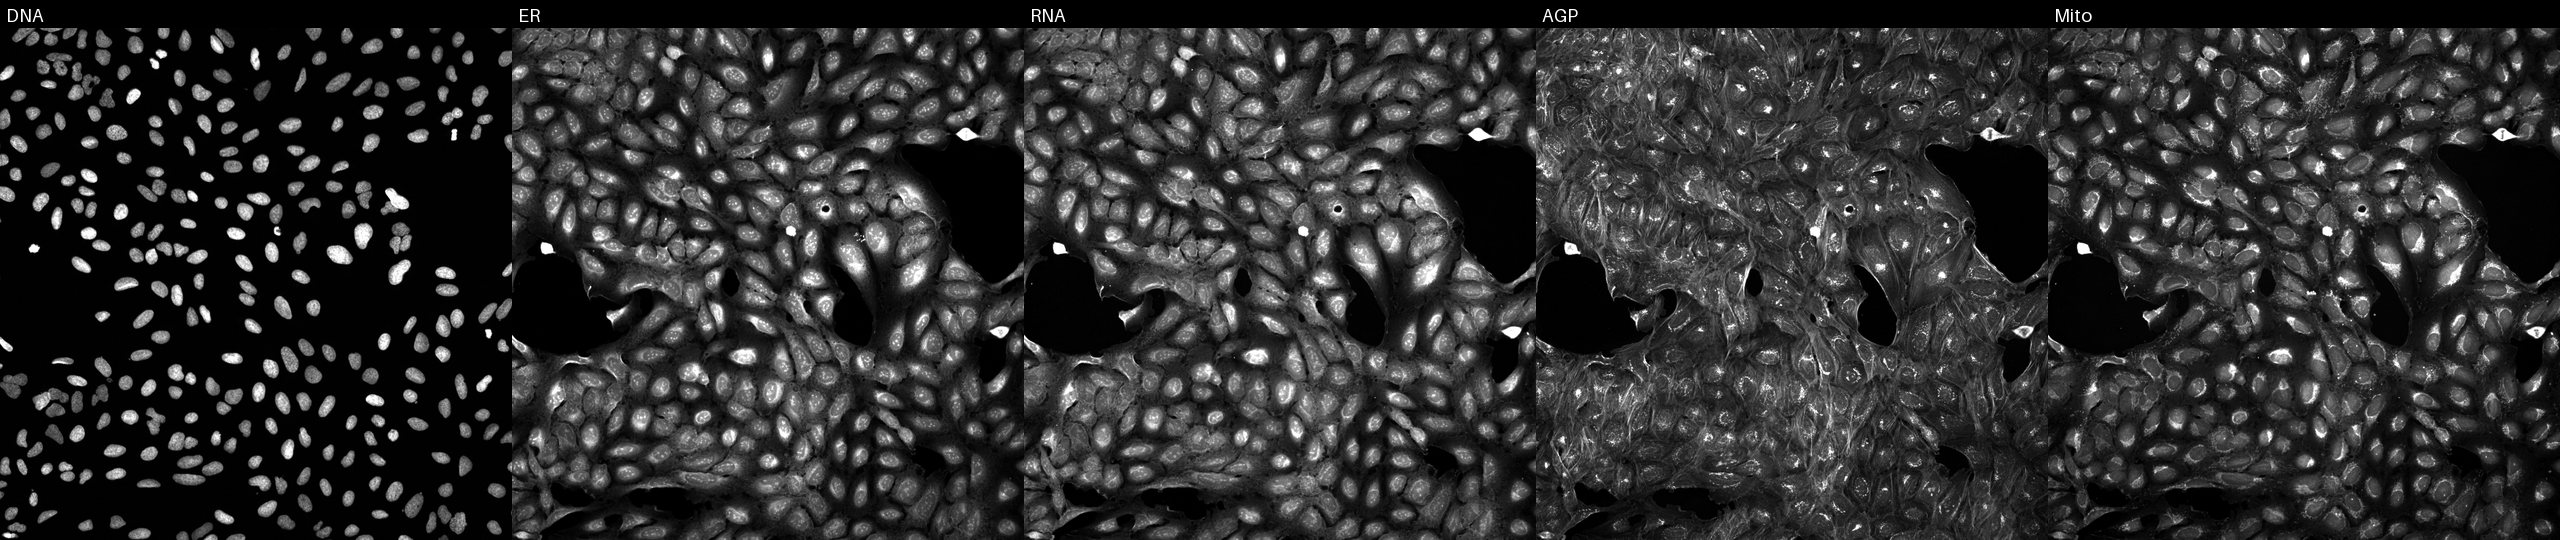
This image strip shows the five Cell Painting channels for a single field of U2OS cells exposed to a small-molecule compound (InChIKey LVXYJYPIZRWDFT-UHFFFAOYSA-N) (JUMP id JCP2022_052052). Channels (left→right): DNA, ER, RNA, AGP, and Mito.